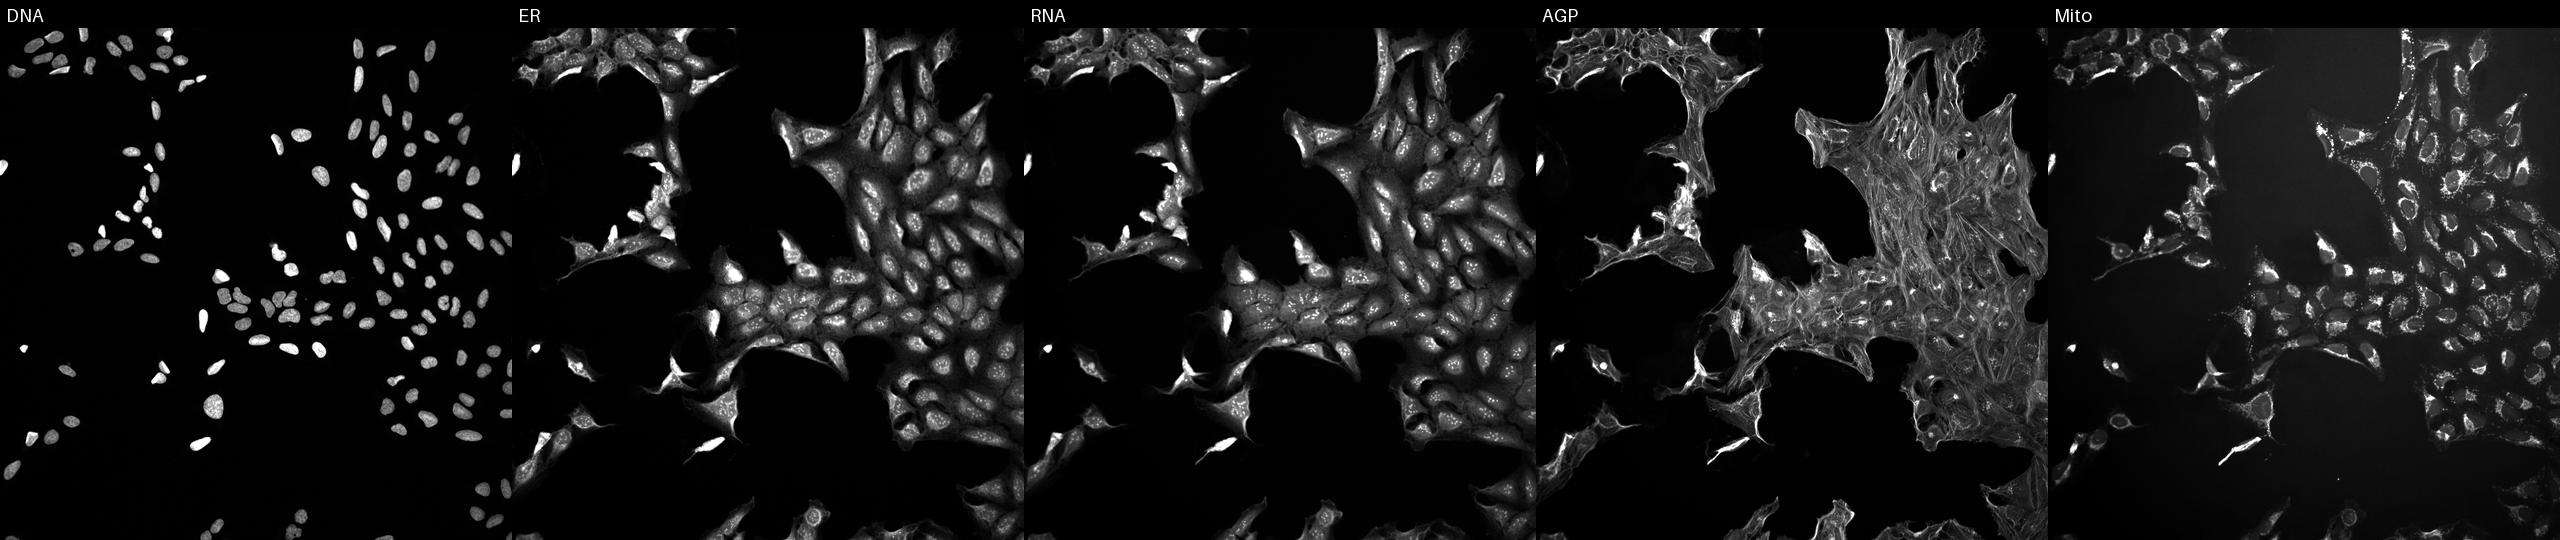
JUMP Cell Painting — TARGET2 plate. U2OS cells perturbed with a small-molecule compound (InChIKey ODUOJXZPIYUATO-UHFFFAOYSA-N) [SMILES: CC(=O)SCC(Cc1ccccc1)C(=O)NCC(=O)OCc1ccccc1] (JUMP id JCP2022_063174). The five panels, left to right, show Hoechst 33342, concanavalin A, SYTO 14, phalloidin and WGA, MitoTracker.